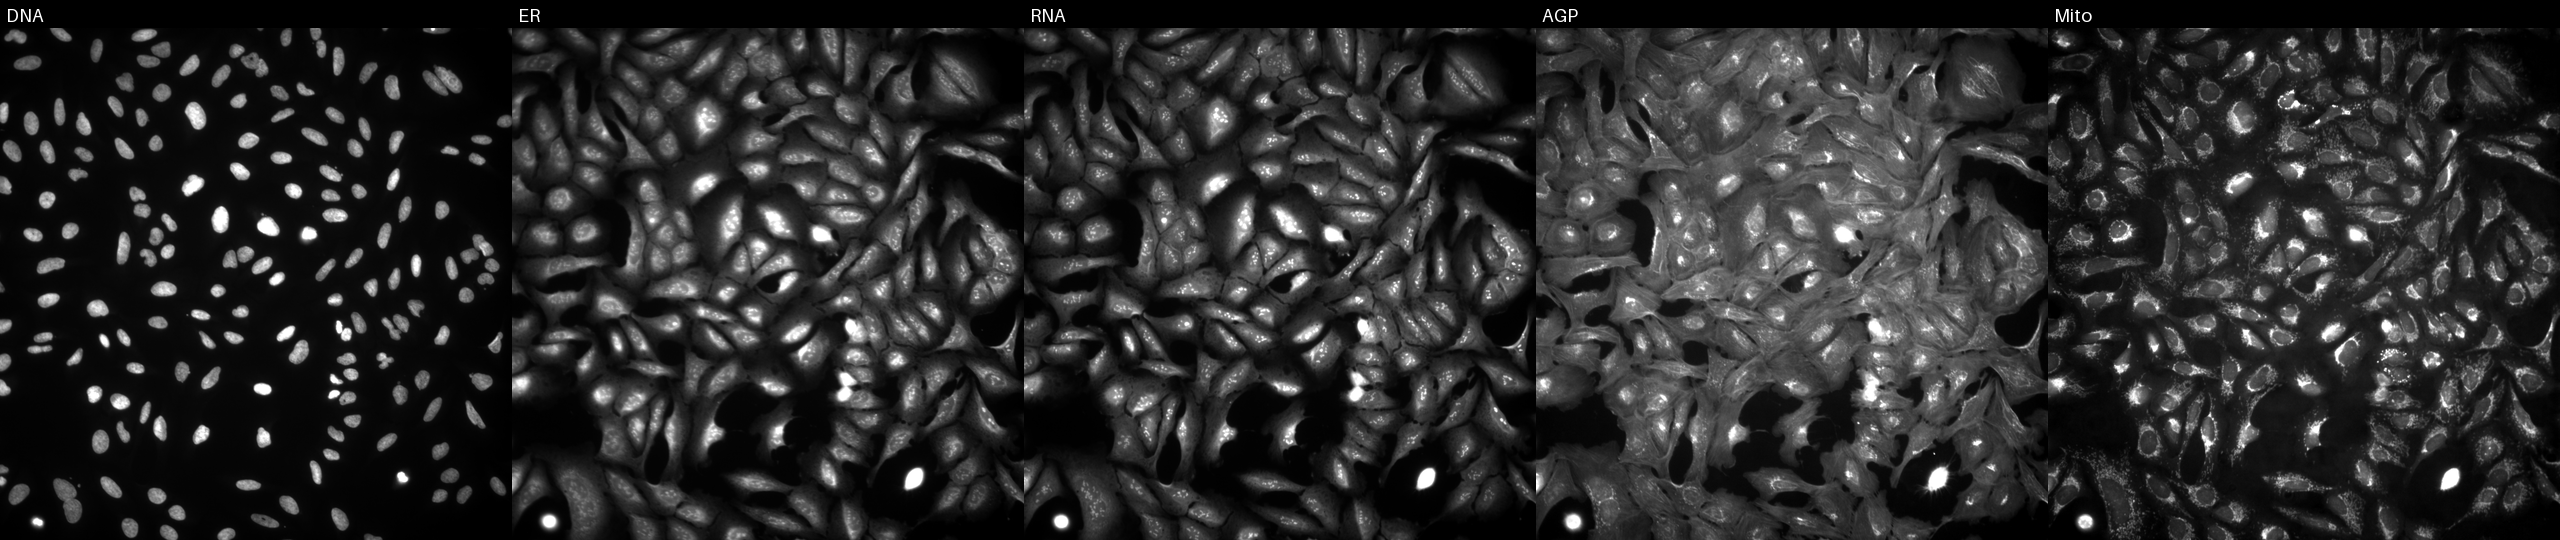
JUMP Cell Painting — ORF plate. U2OS cells overexpressing GPR108 via ORF transduction (JUMP id JCP2022_911484). Panels show, left to right, Hoechst 33342, concanavalin A, SYTO 14, phalloidin and WGA, MitoTracker.